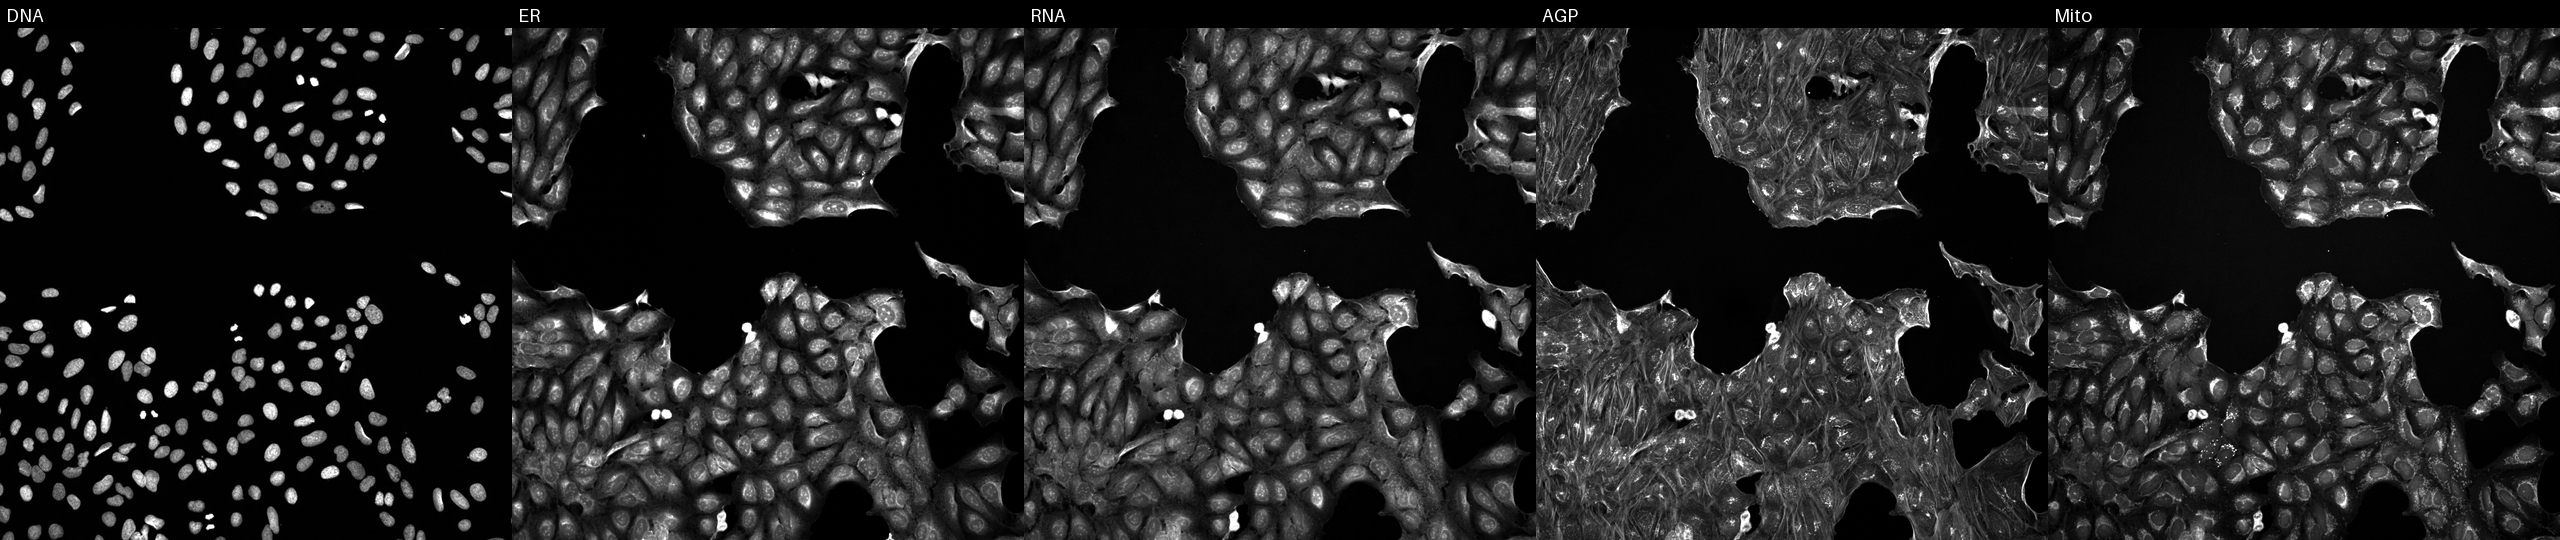
JUMP Cell Painting — TARGET2 plate. U2OS cells exposed to a small-molecule compound (JUMP id JCP2022_068660). The five panels, left to right, show DNA (nuclei); ER (endoplasmic reticulum); RNA (nucleoli and cytoplasmic RNA); AGP (actin cytoskeleton, Golgi, and plasma membrane); Mito (mitochondria).